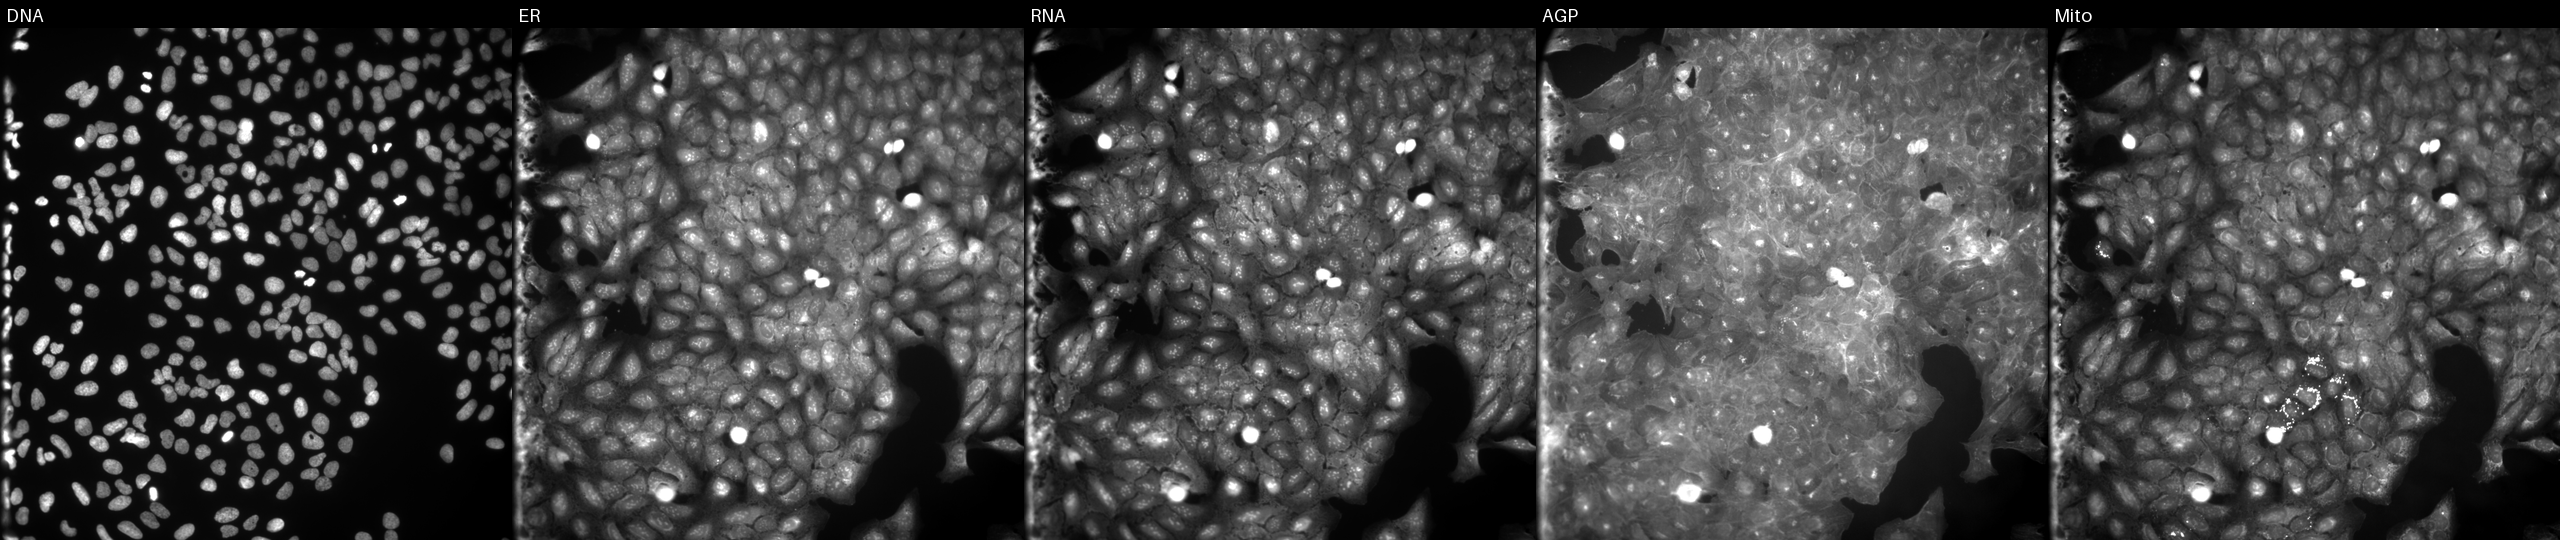
U2OS cells, Cell Painting assay, exposed to a small-molecule compound (InChIKey GYOHIZFBRXNBJM-UHFFFAOYSA-N) (JUMP id JCP2022_028572). The five panels, left to right, show DNA, ER, RNA, AGP, and Mito. Each panel is percentile-stretched 16-bit fluorescence. Source 9, plate GR00003382, well V09.